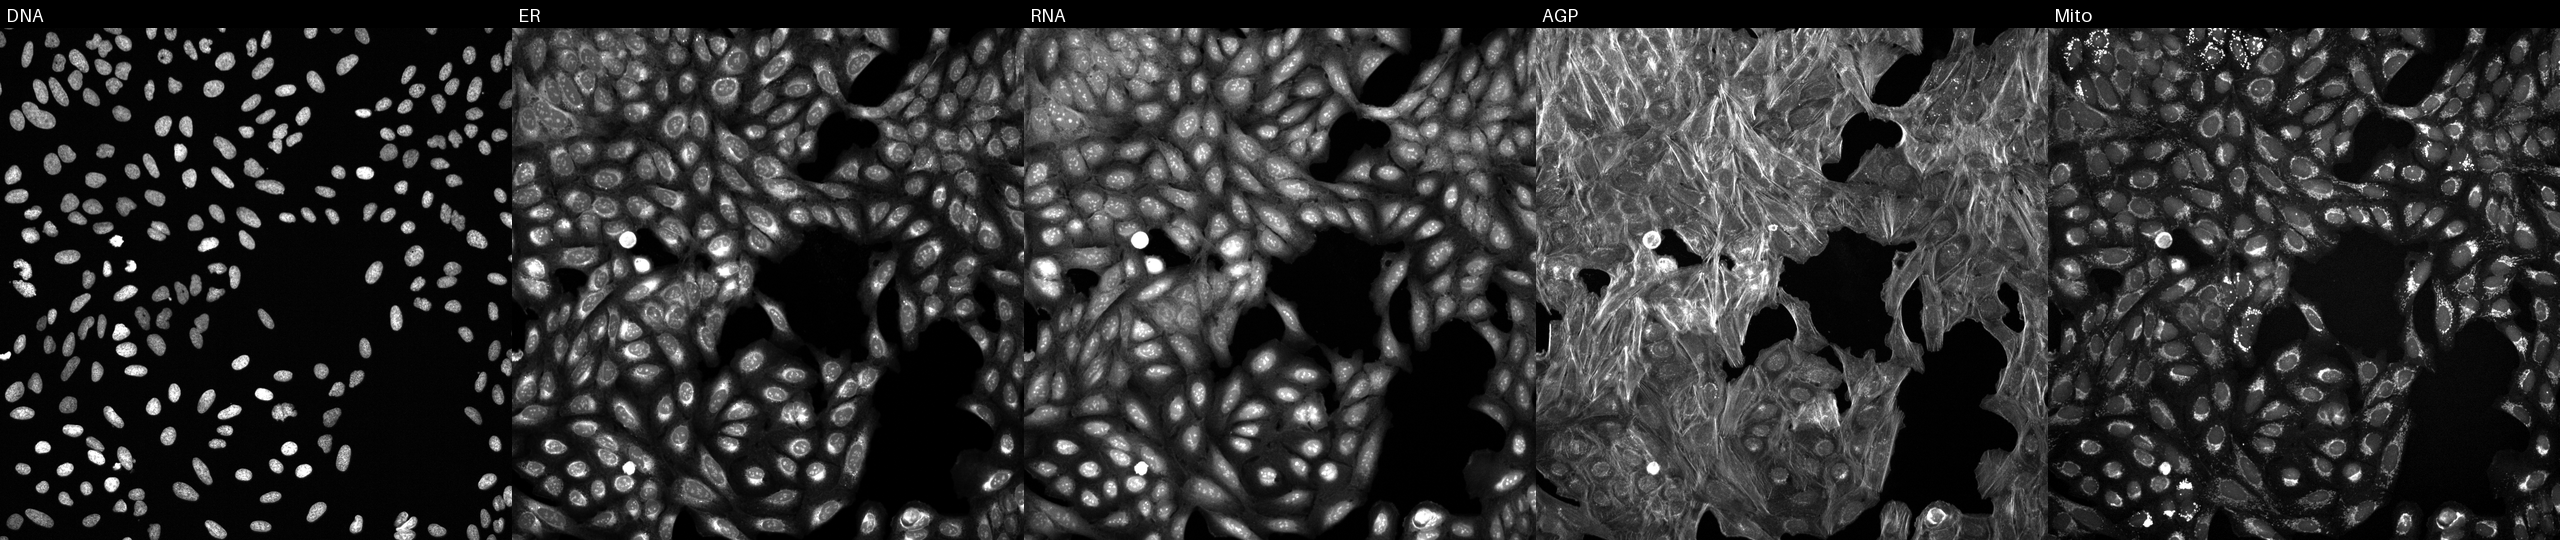
U2OS cells, Cell Painting assay, exposed to a small-molecule compound. Panels show, left to right, Hoechst 33342, concanavalin A, SYTO 14, phalloidin and WGA, MitoTracker. Each panel is percentile-stretched 16-bit fluorescence.